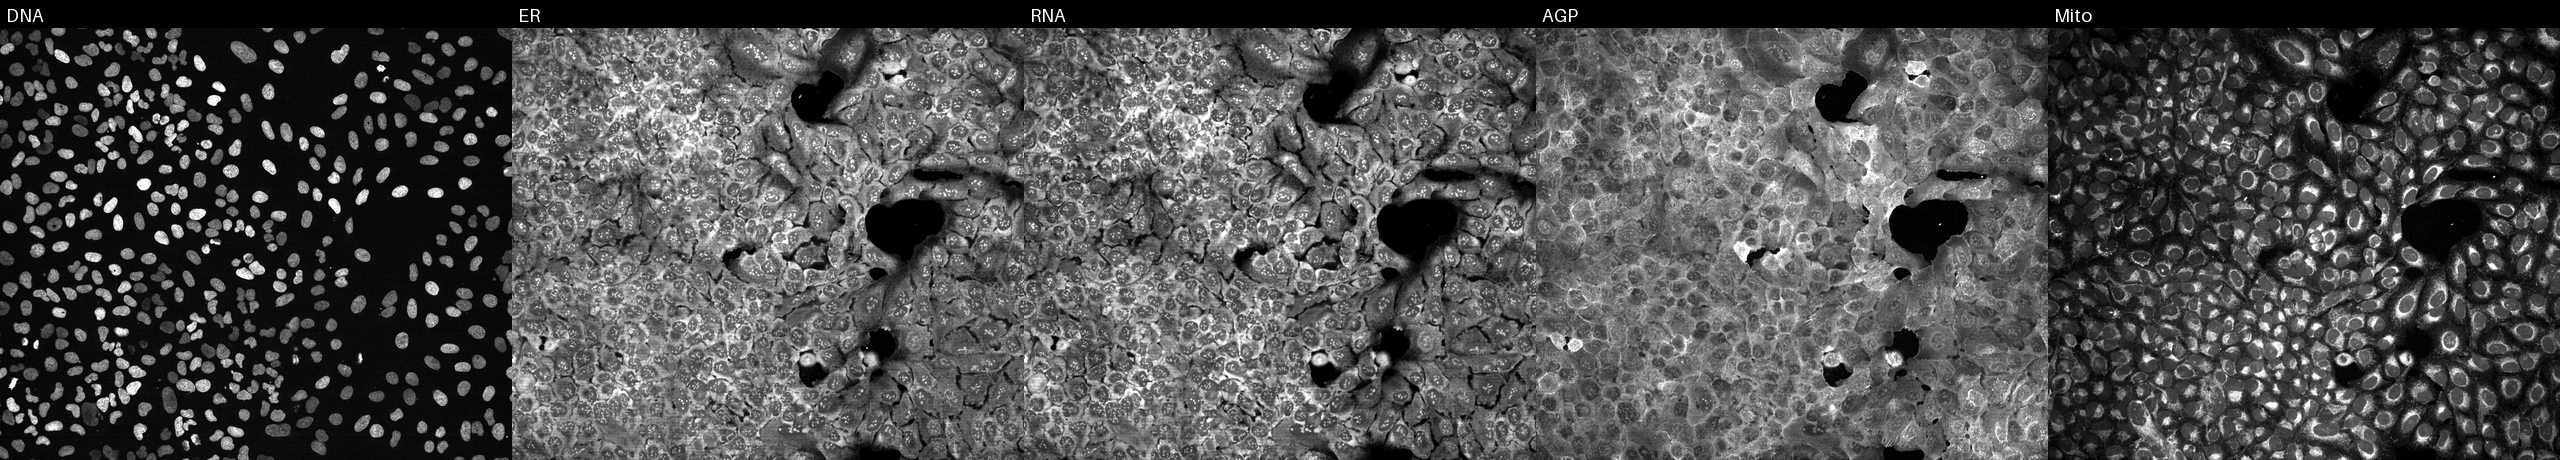
U2OS cells, Cell Painting assay, following CRISPR knockout of APOBEC3B (JUMP id JCP2022_800518). Panels show, left to right, DNA (nuclei); ER (endoplasmic reticulum); RNA (nucleoli and cytoplasmic RNA); AGP (actin cytoskeleton, Golgi, and plasma membrane); Mito (mitochondria). Each panel is percentile-stretched 16-bit fluorescence.